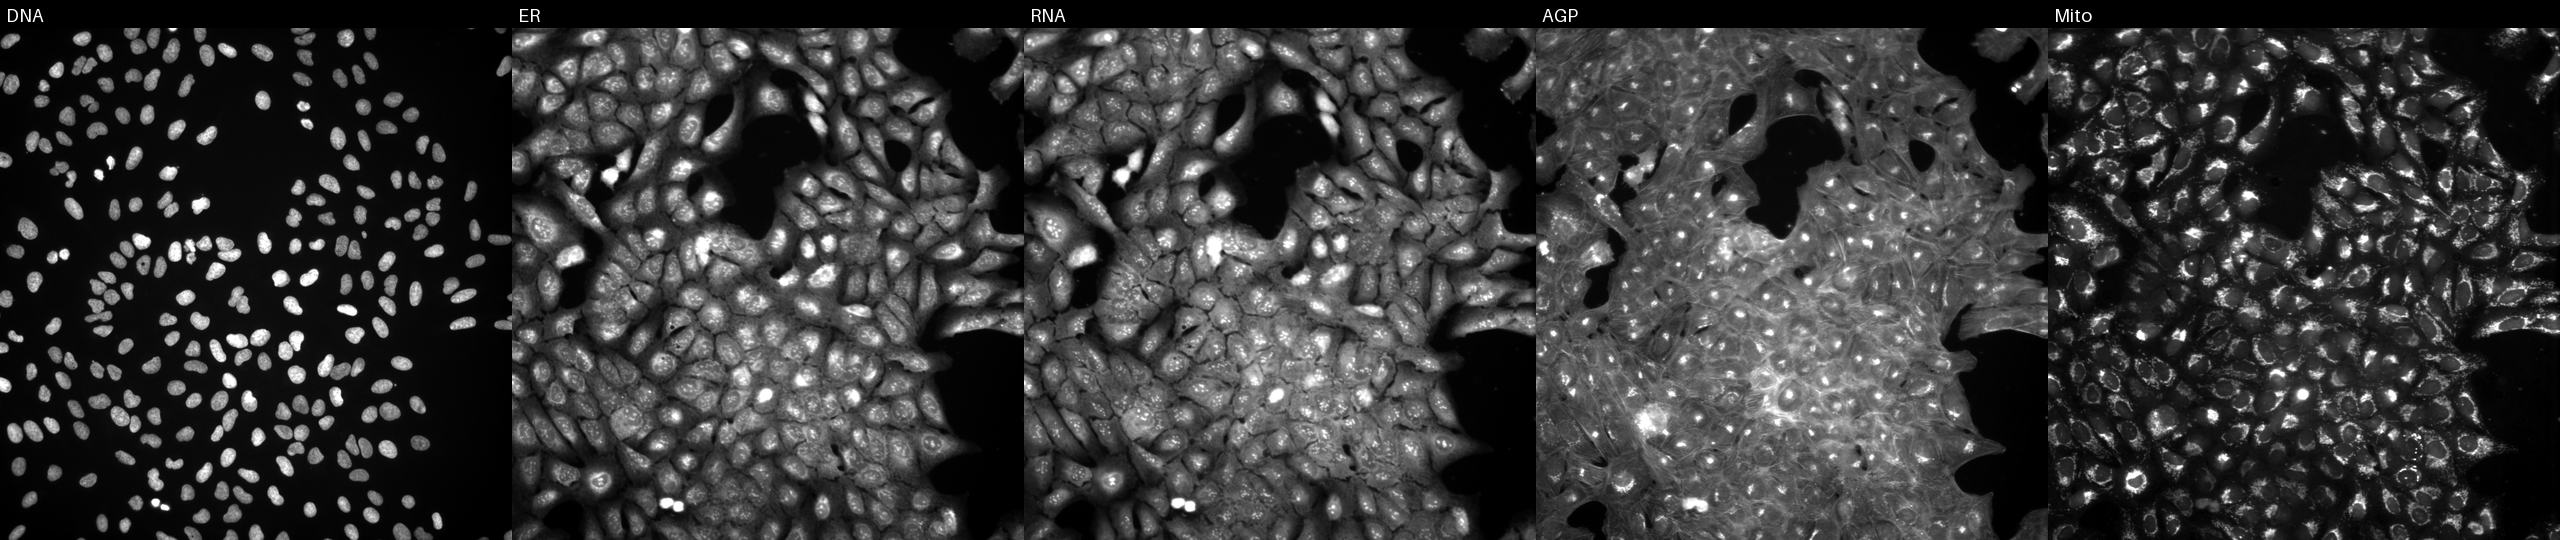
Channels (left→right): Hoechst 33342, concanavalin A, SYTO 14, phalloidin and WGA, MitoTracker. U2OS osteosarcoma cells untreated (empty-well control). Cell Painting assay, JUMP-CP dataset.